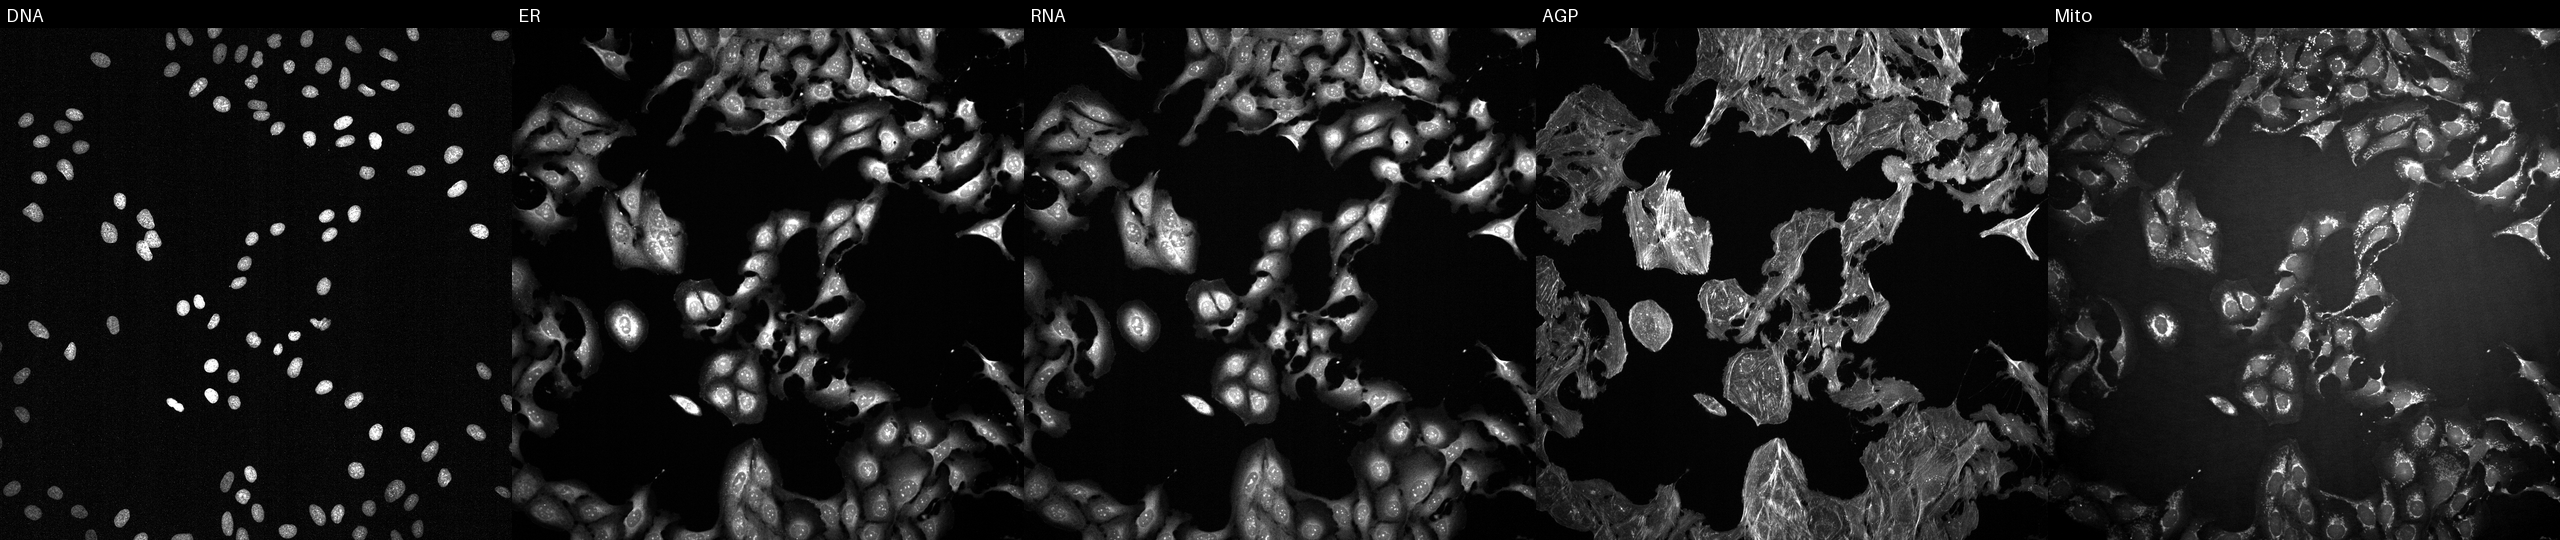
High-content fluorescence microscopy (Cell Painting). Cell line: U2OS. Perturbation: treated with FK-866 (positive-control compound). The five panels, left to right, show DNA (nuclei); ER (endoplasmic reticulum); RNA (nucleoli and cytoplasmic RNA); AGP (actin cytoskeleton, Golgi, and plasma membrane); Mito (mitochondria).